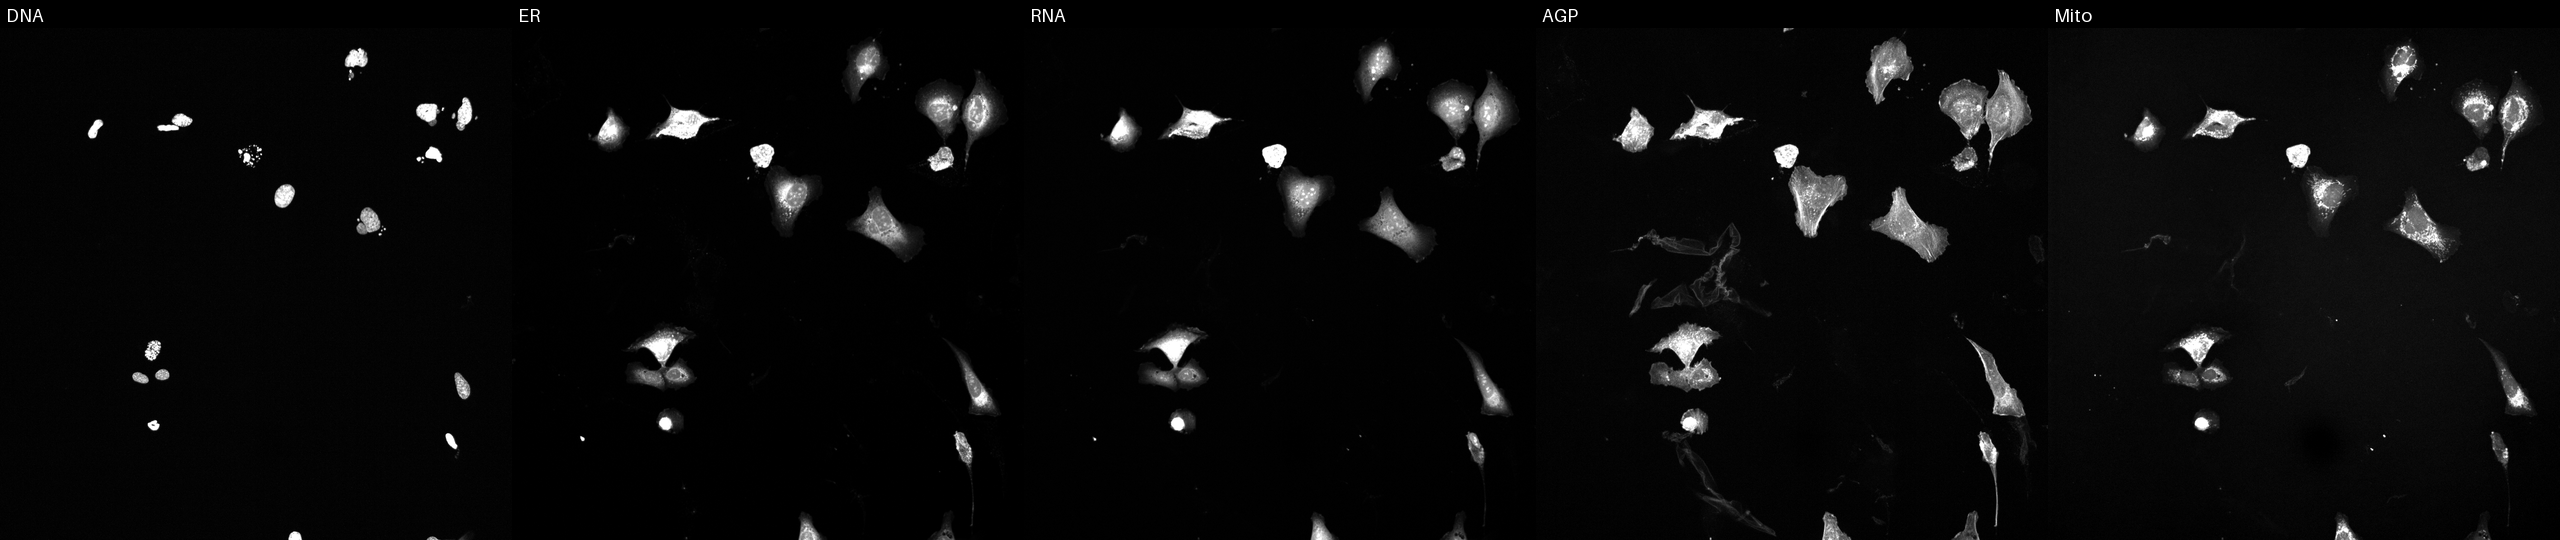
This image strip shows the five Cell Painting channels for a single field of U2OS cells treated with a small-molecule compound (InChIKey XQVVPGYIWAGRNI-UHFFFAOYSA-N). The five panels, left to right, show DNA, ER, RNA, AGP, and Mito.